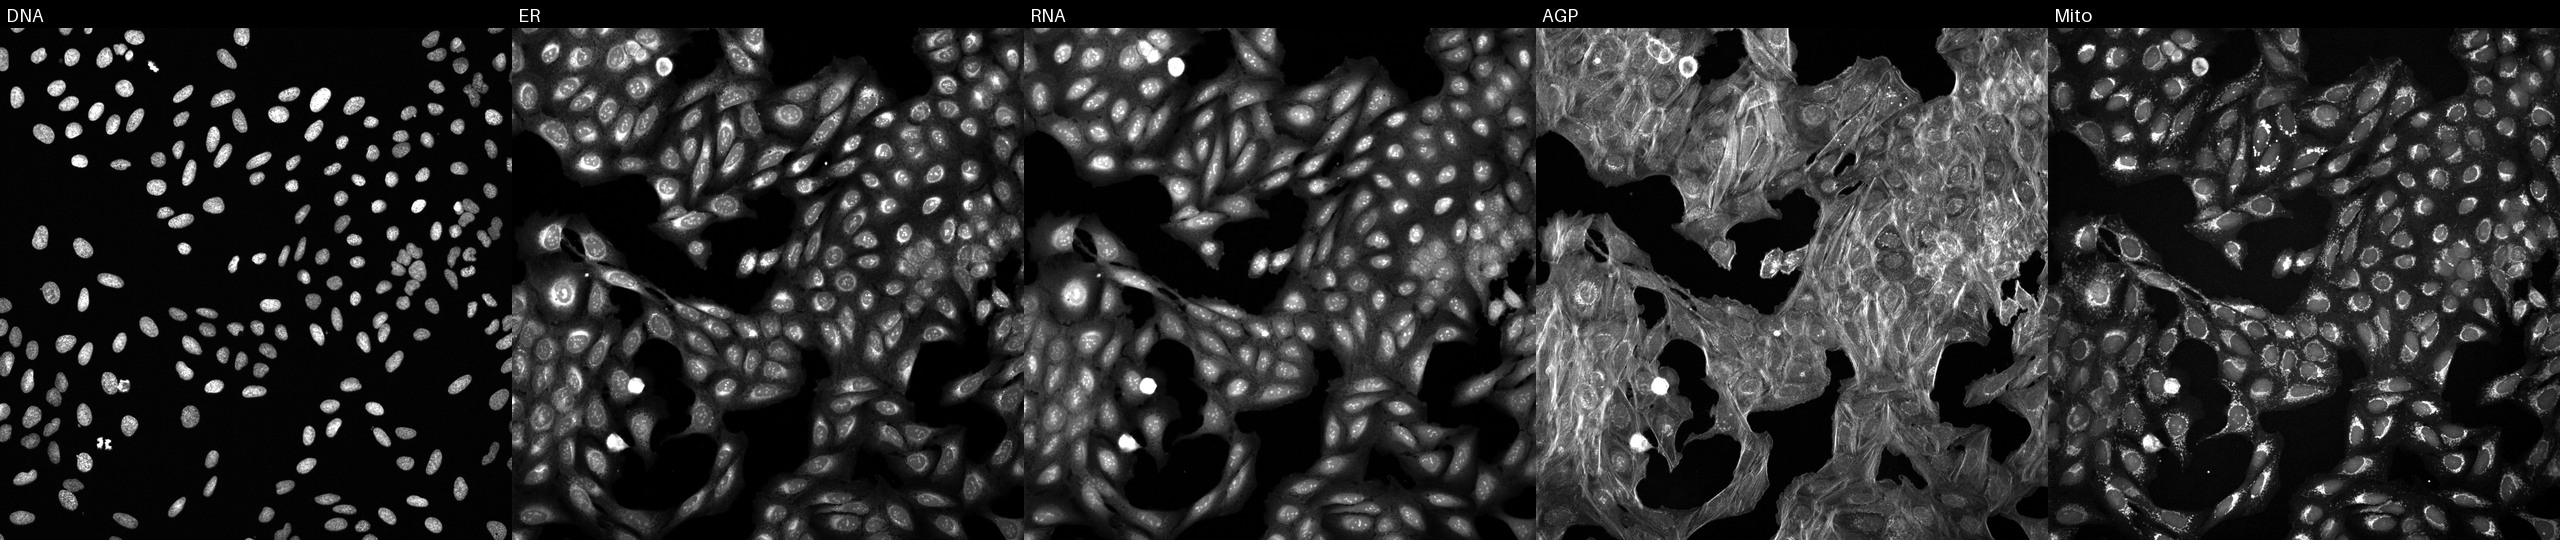
Five-channel Cell Painting image of U2OS cells treated with a small-molecule compound. Panels show, left to right, DNA, ER, RNA, AGP, and Mito.